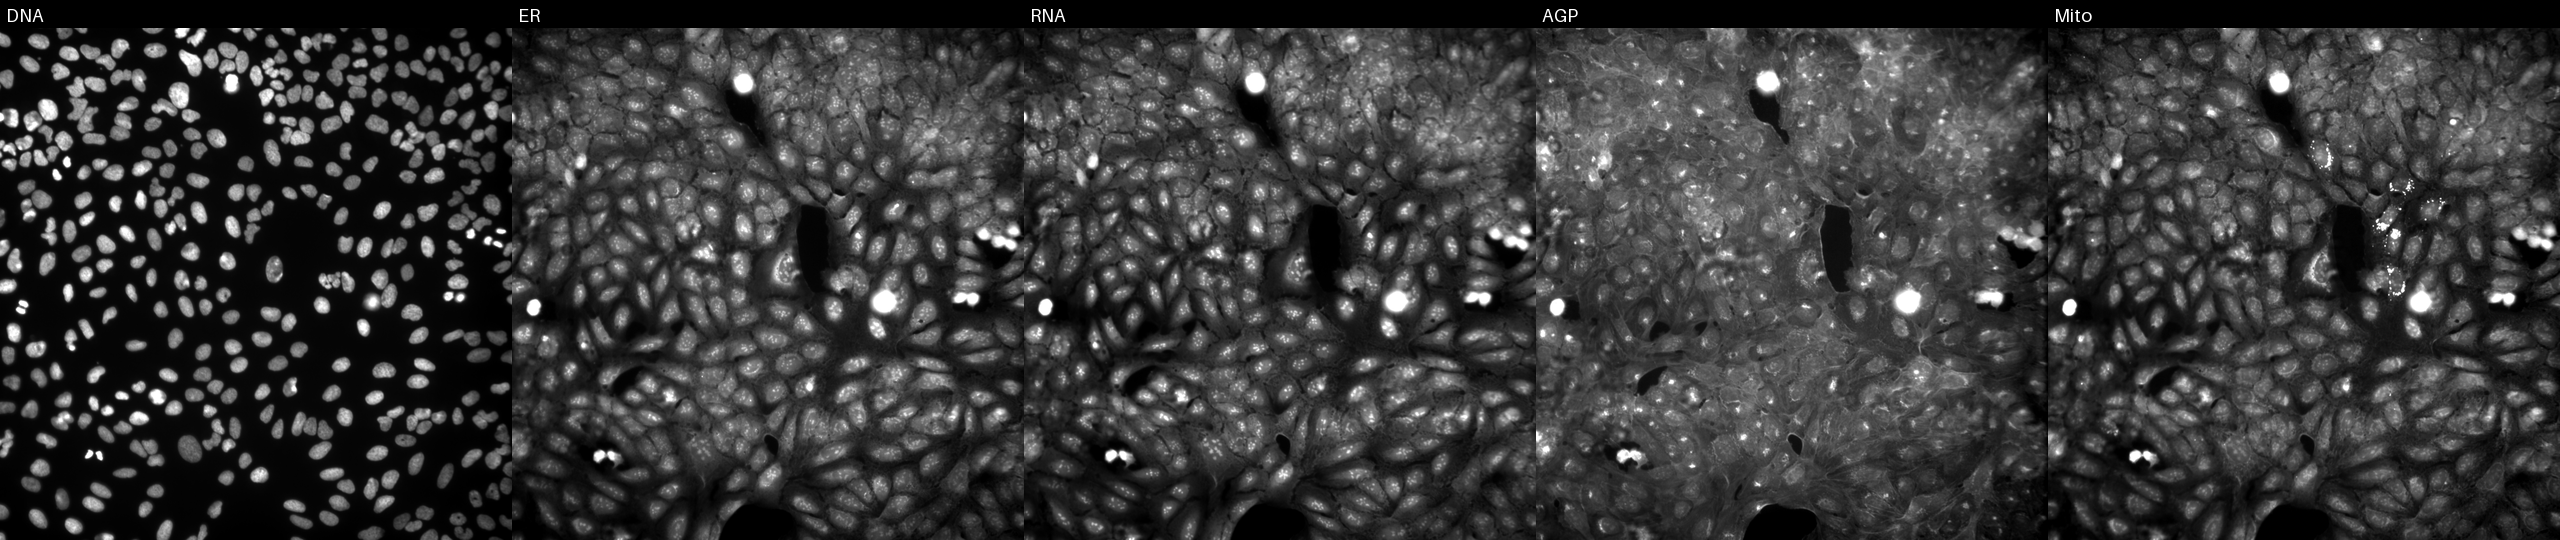
High-content fluorescence microscopy (Cell Painting). Cell line: U2OS. Perturbation: exposed to a small-molecule compound (InChIKey UVACZSKQRZXZQA-UHFFFAOYSA-N). Panels show, left to right, DNA (nuclei); ER (endoplasmic reticulum); RNA (nucleoli and cytoplasmic RNA); AGP (actin cytoskeleton, Golgi, and plasma membrane); Mito (mitochondria).